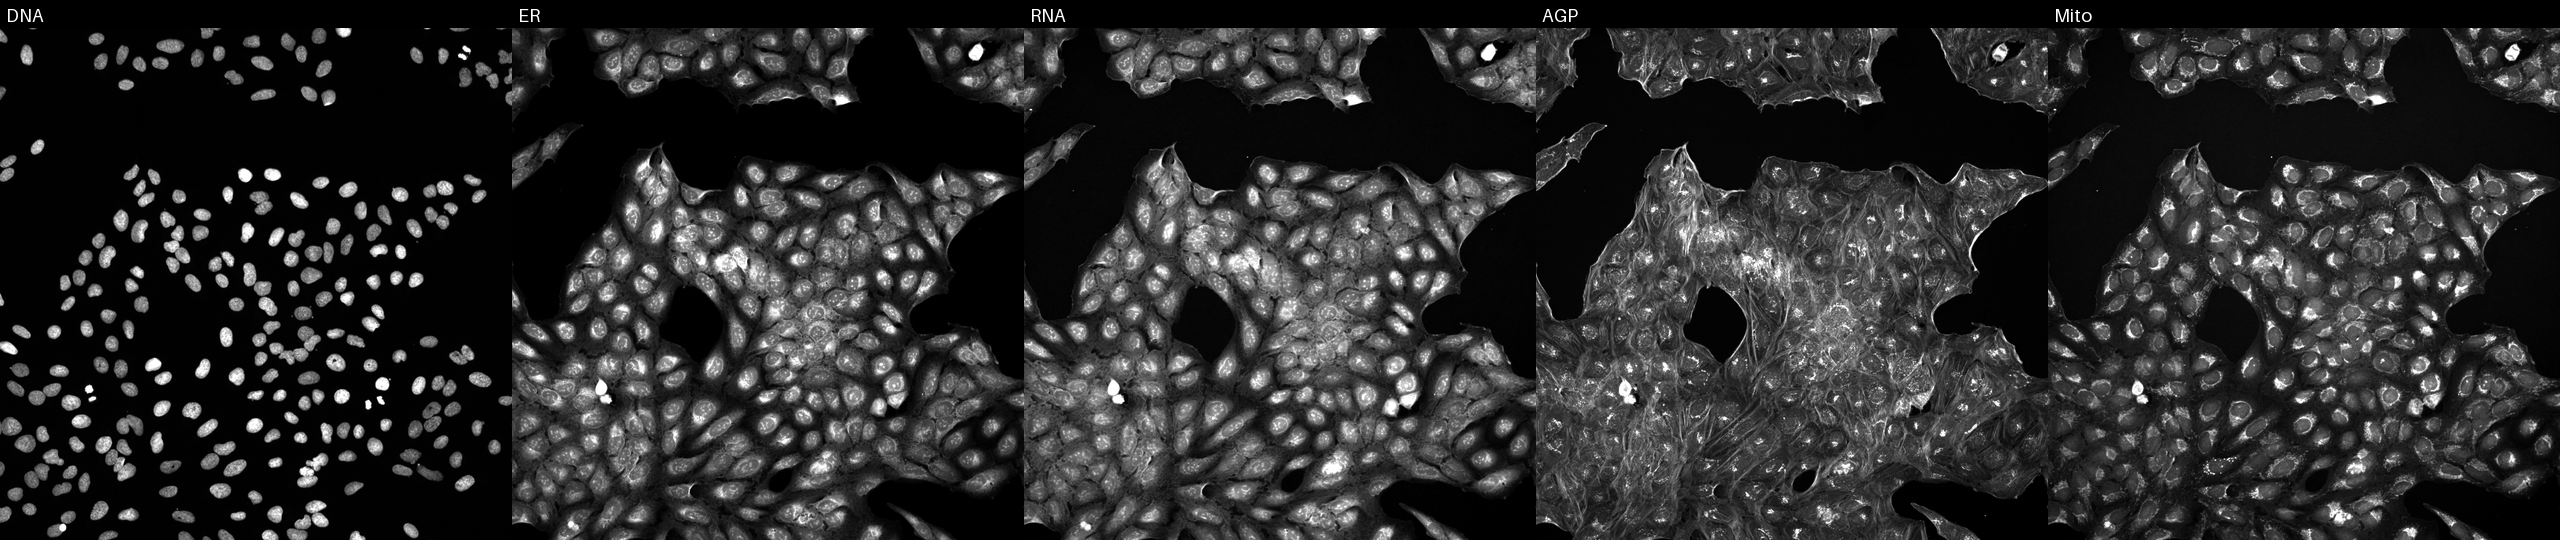
High-content fluorescence microscopy (Cell Painting). Cell line: U2OS. Perturbation: perturbed with a small-molecule compound (InChIKey JVCWPUFNLFSKFS-UHFFFAOYSA-N) [SMILES: CCN1C(C)(C)CC(Oc2ccc(C(=O)Nc3ccc(NC(=O)N=c4cc(C(C)(C)C)o[nH]4)cc3)nc2)CC1(C)C]. Panels show, left to right, DNA, ER, RNA, AGP, and Mito. Source 5, plate ACPJUM012, well C10.